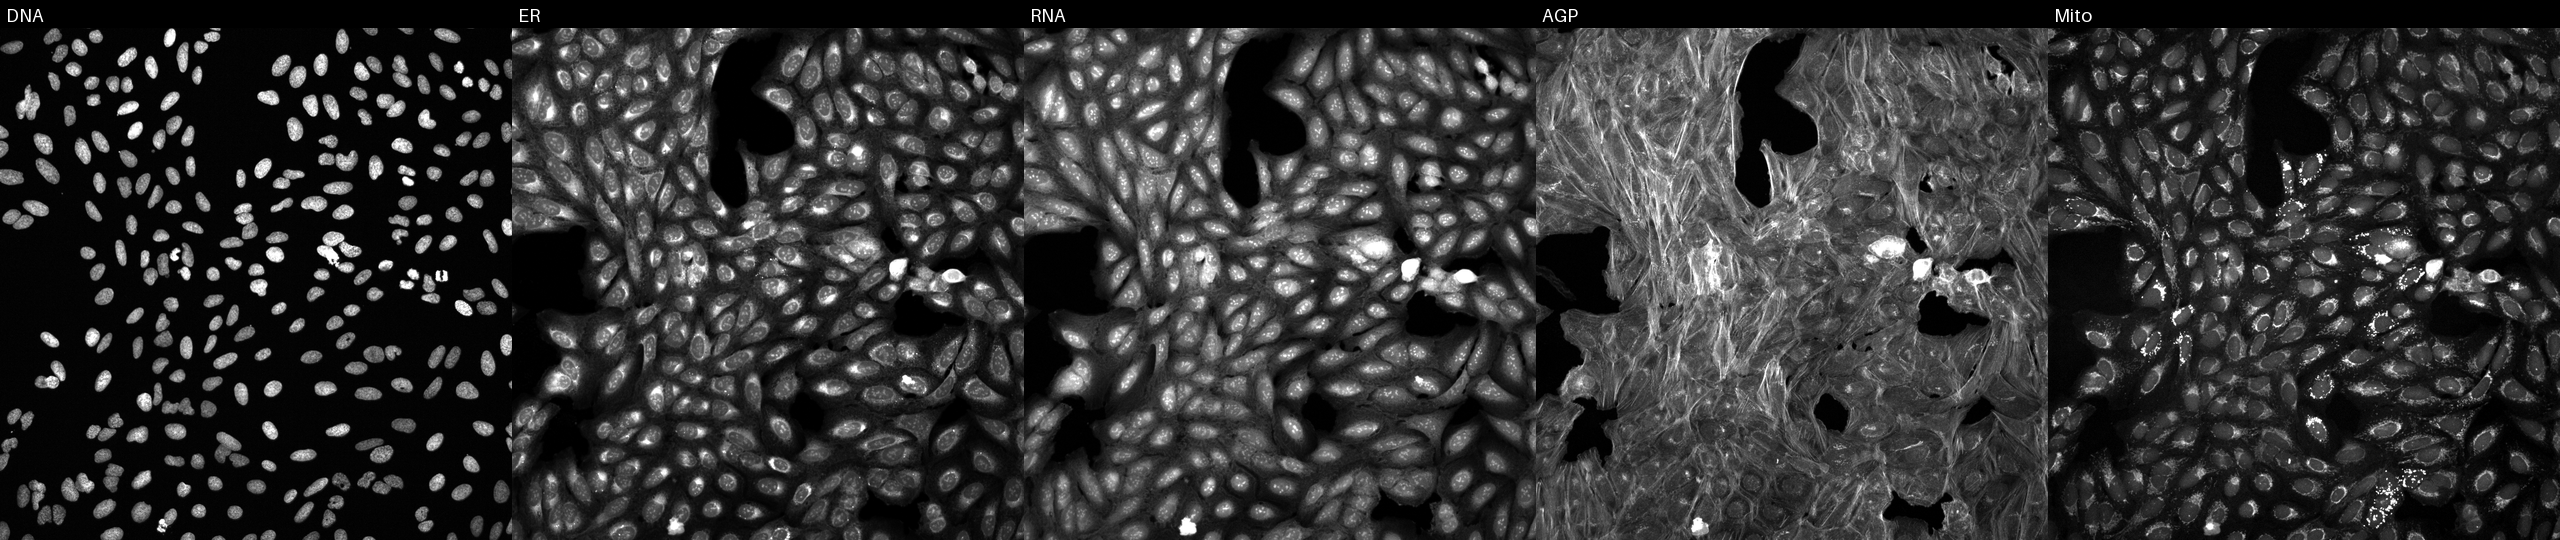
Five-channel Cell Painting image of U2OS cells exposed to a small-molecule compound (InChIKey FPVKHBSQESCIEP-UHFFFAOYSA-N) (JUMP id JCP2022_022191). The five panels, left to right, show Hoechst 33342, concanavalin A, SYTO 14, phalloidin and WGA, MitoTracker.